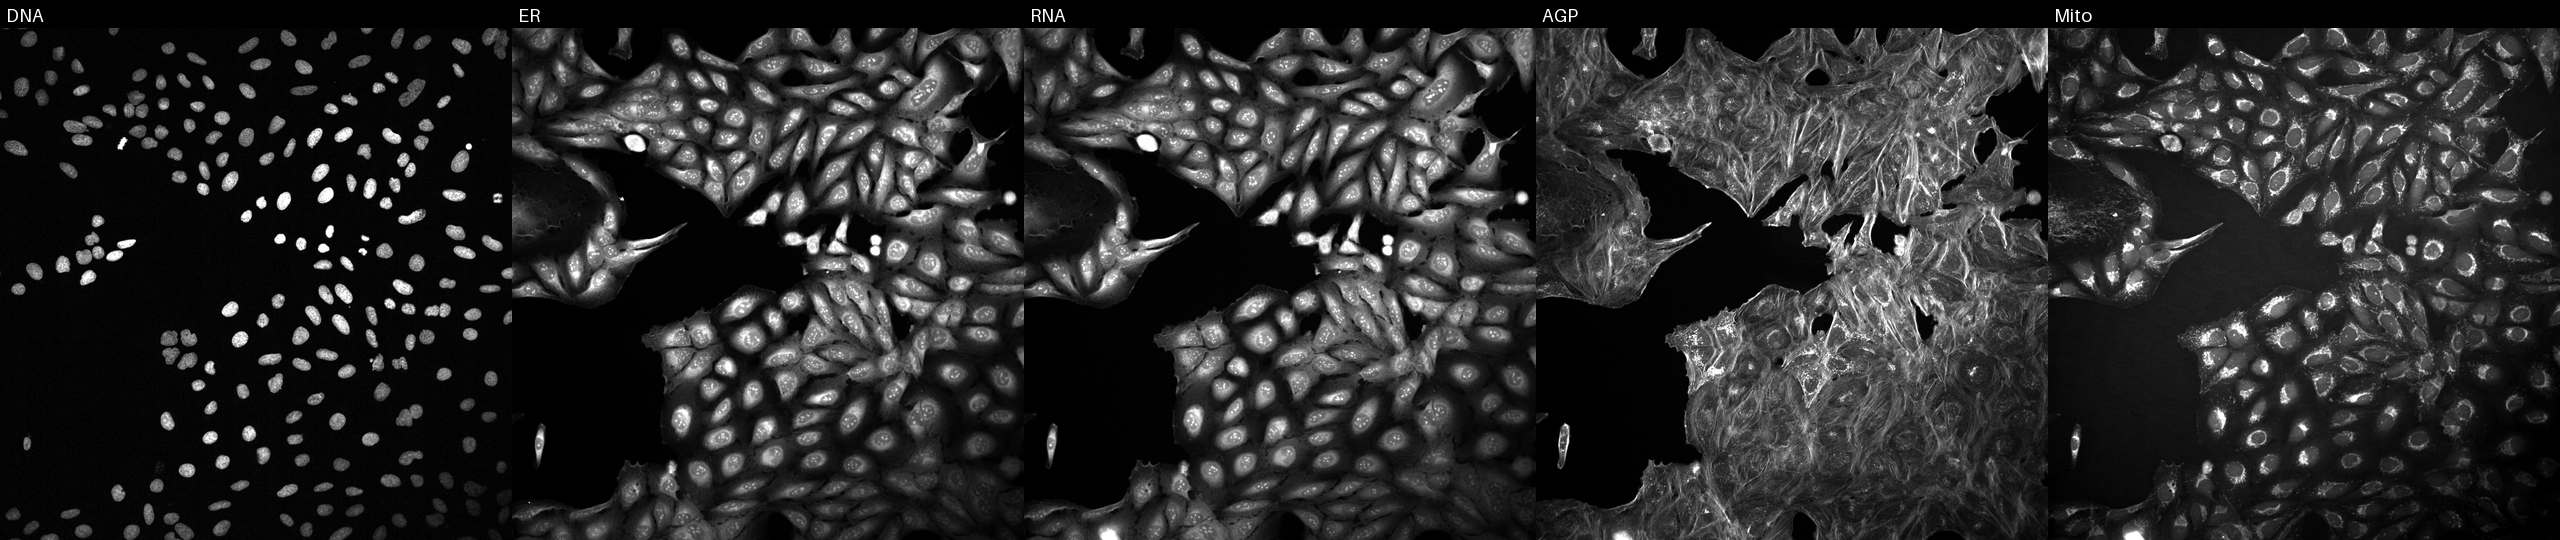
This image strip shows the five Cell Painting channels for a single field of U2OS cells exposed to DMSO alone as a negative control. From left to right: Hoechst 33342, concanavalin A, SYTO 14, phalloidin and WGA, MitoTracker.